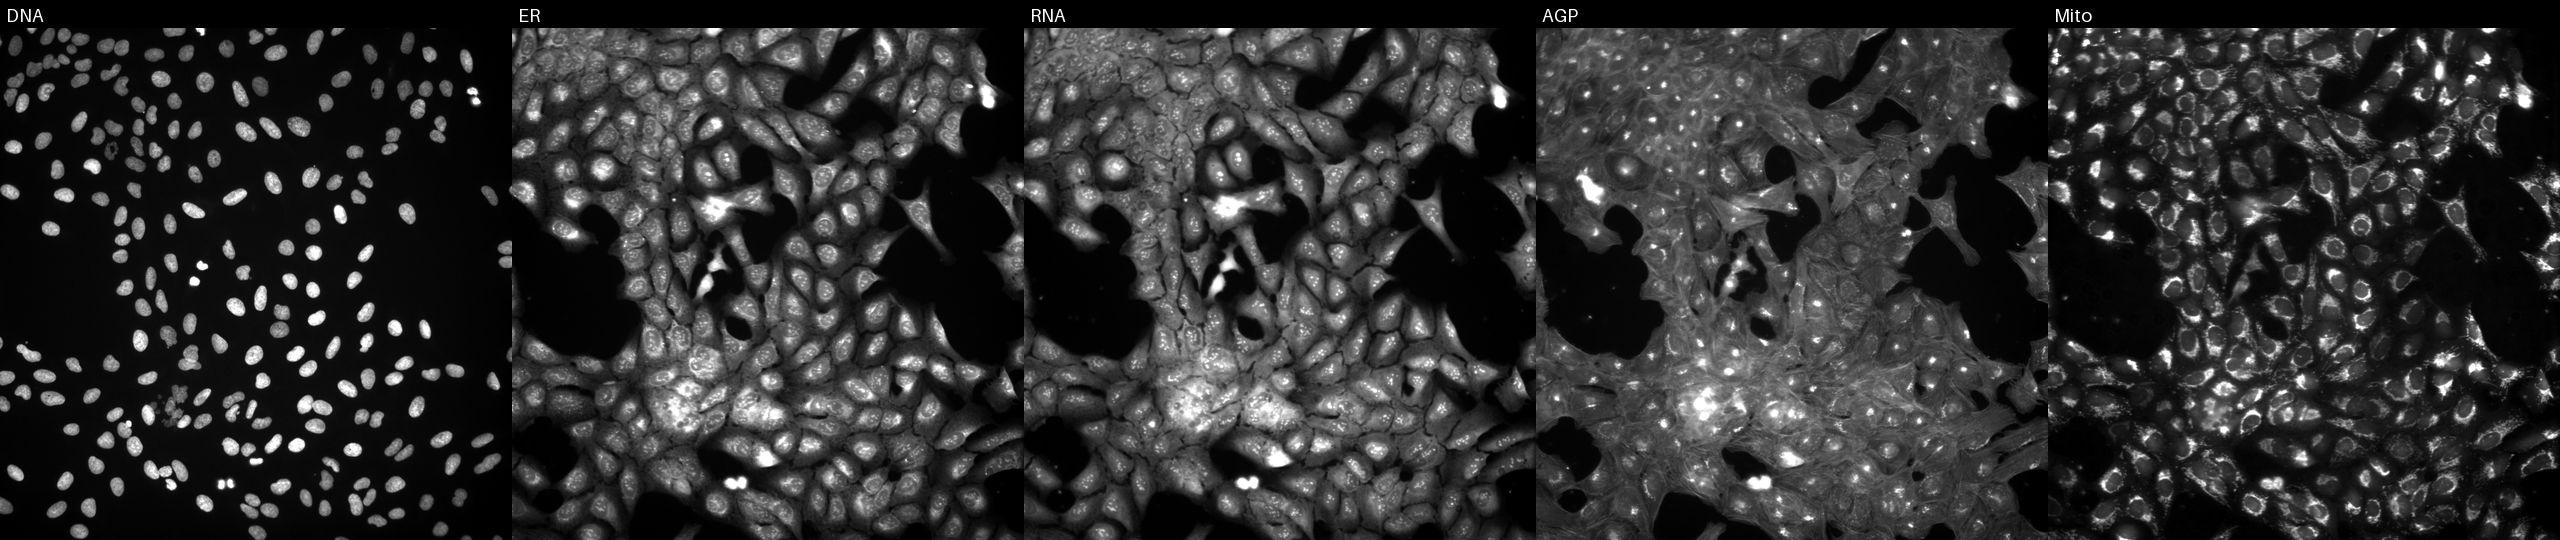
This image strip shows the five Cell Painting channels for a single field of U2OS cells treated with a small-molecule compound (JUMP id JCP2022_039863). Channels (left→right): DNA, ER, RNA, AGP, and Mito. Source 3, plate JCPQC052, well H10.